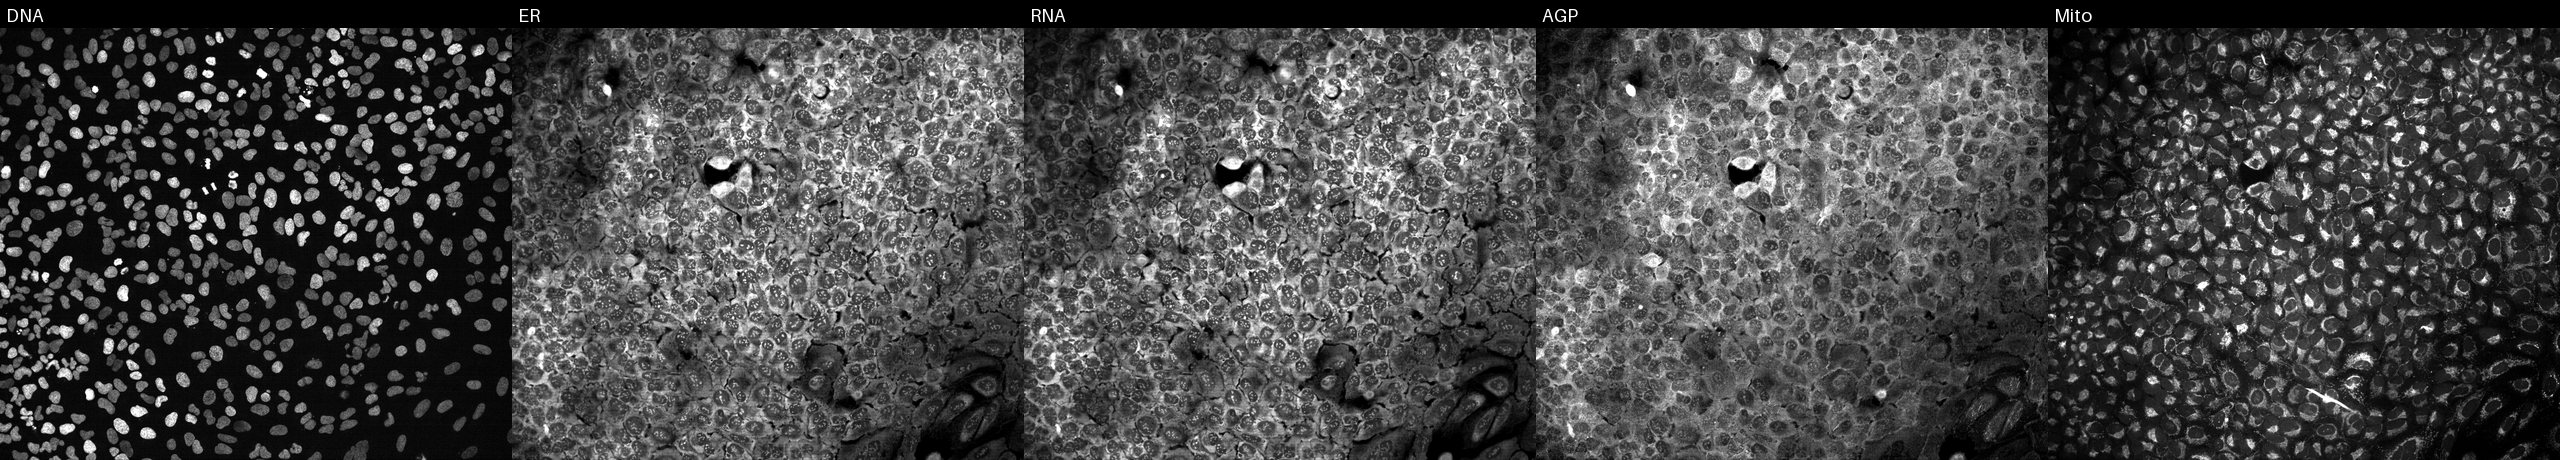
JUMP Cell Painting — CRISPR plate. U2OS cells following CRISPR knockout of HAVCR1 (JUMP id JCP2022_803023). From left to right: DNA (nuclei); ER (endoplasmic reticulum); RNA (nucleoli and cytoplasmic RNA); AGP (actin cytoskeleton, Golgi, and plasma membrane); Mito (mitochondria).